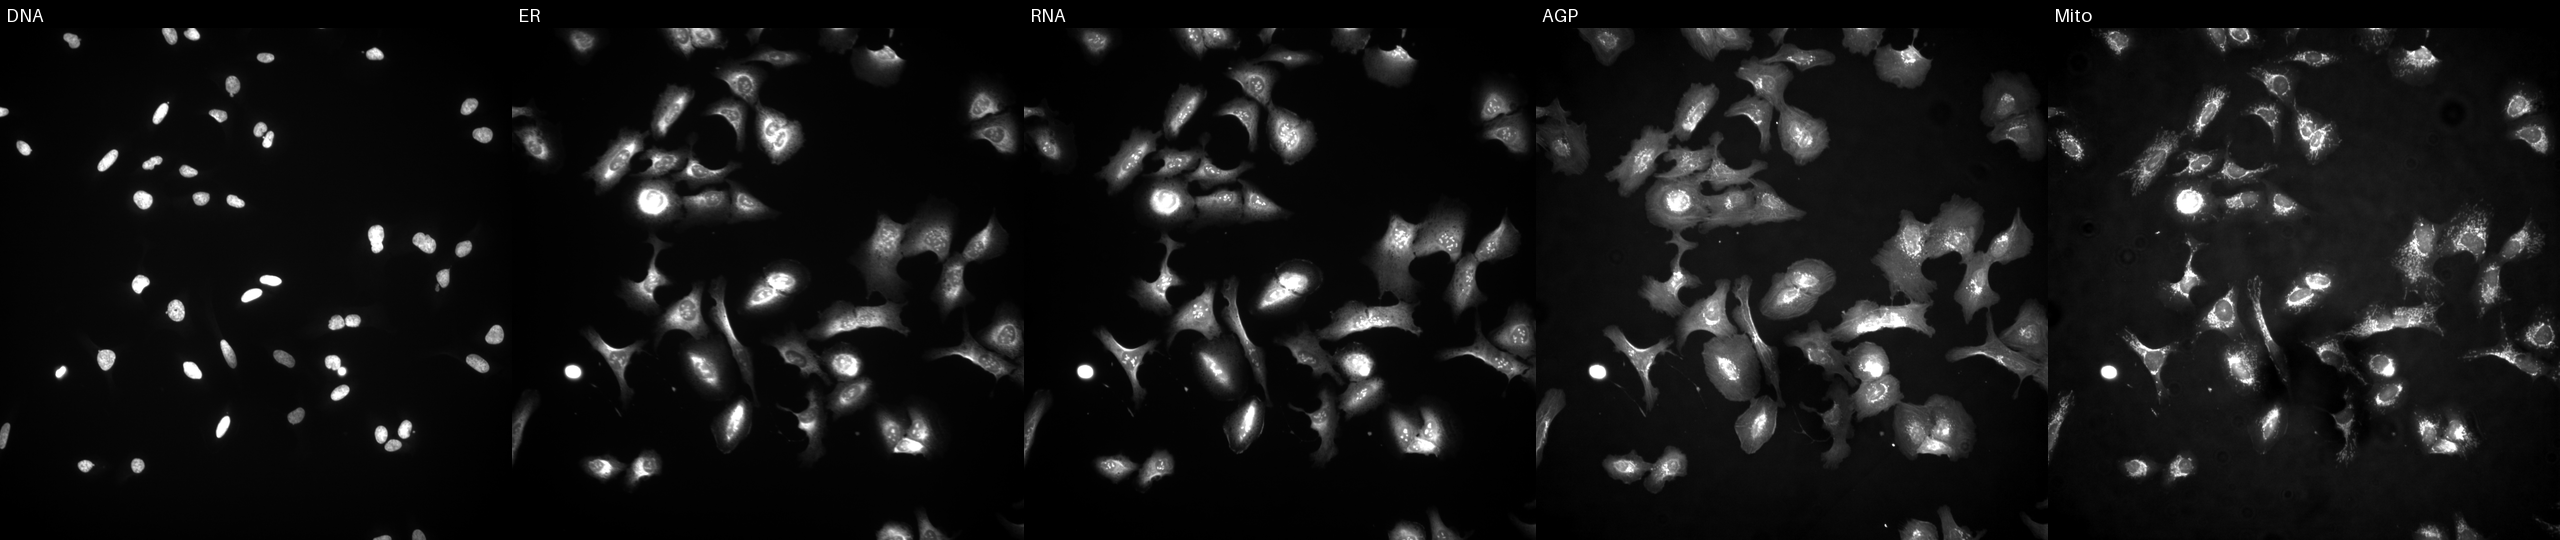
JUMP Cell Painting — ORF plate. U2OS cells transduced with an ORF construct for MASP1 (JUMP id JCP2022_906352). The five panels, left to right, show DNA, ER, RNA, AGP, and Mito.